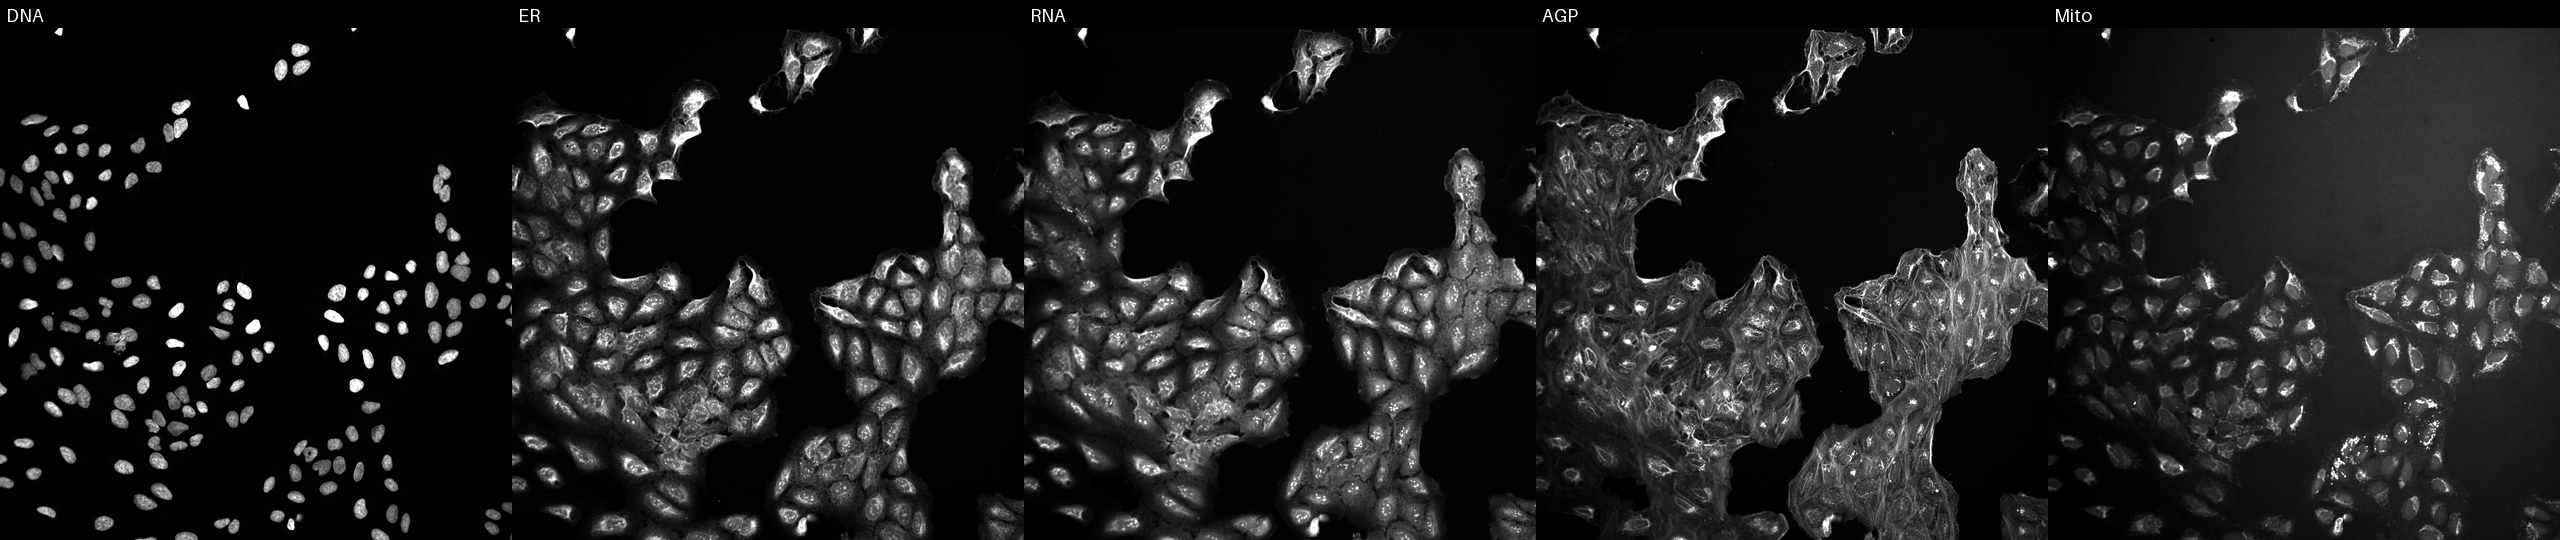
This image strip shows the five Cell Painting channels for a single field of U2OS cells in an empty control well (no perturbation). The five panels, left to right, show DNA, ER, RNA, AGP, and Mito.